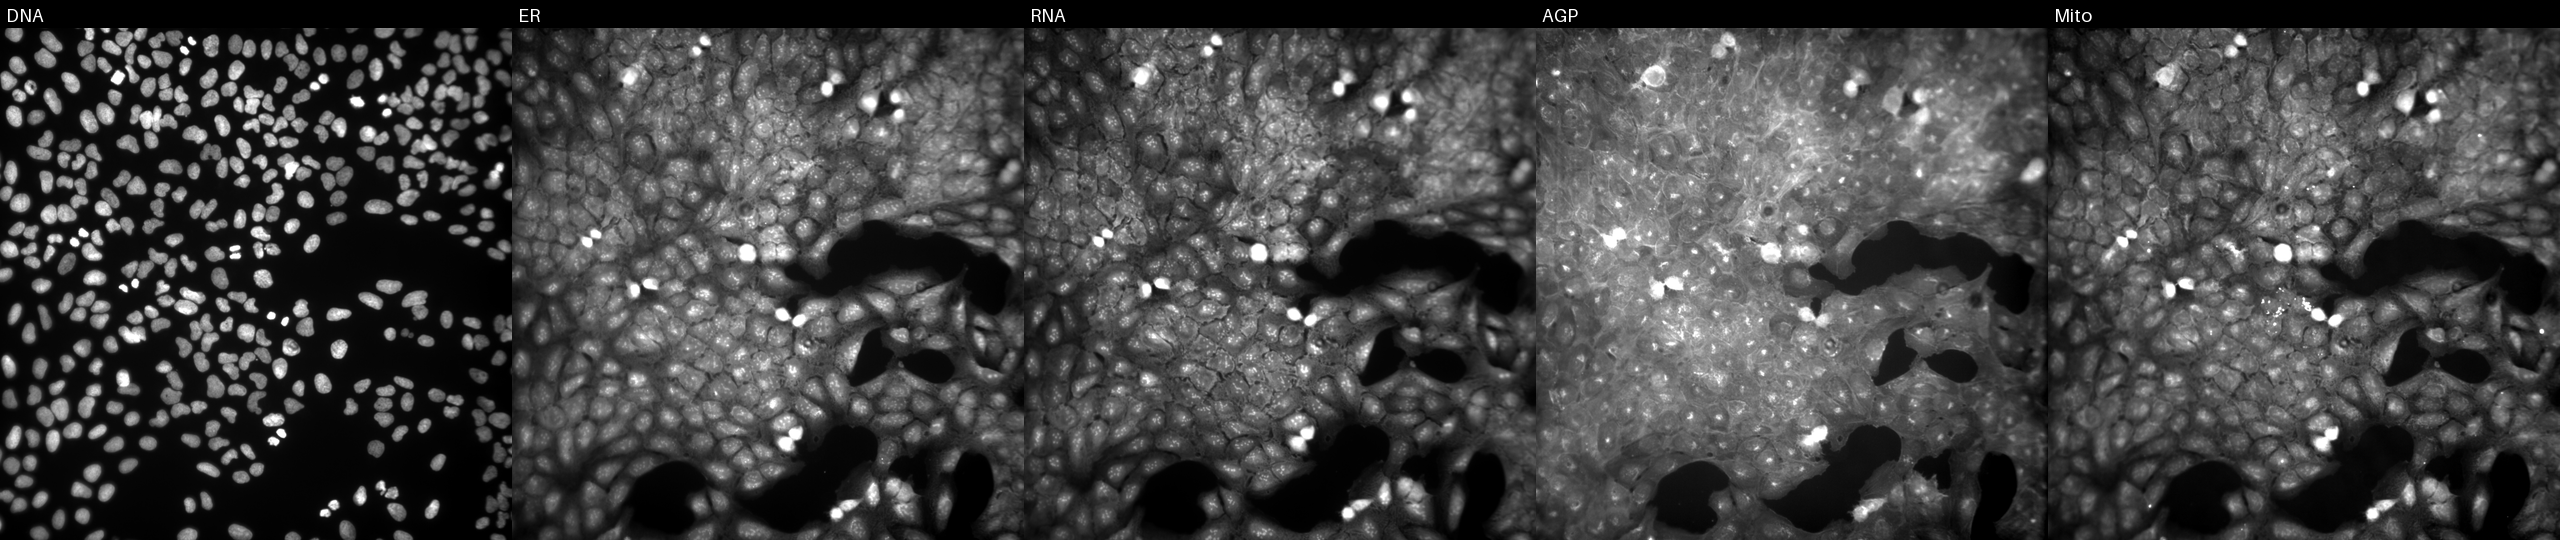
This image strip shows the five Cell Painting channels for a single field of U2OS cells treated with DMSO vehicle only (negative control). The five panels, left to right, show DNA, ER, RNA, AGP, and Mito.